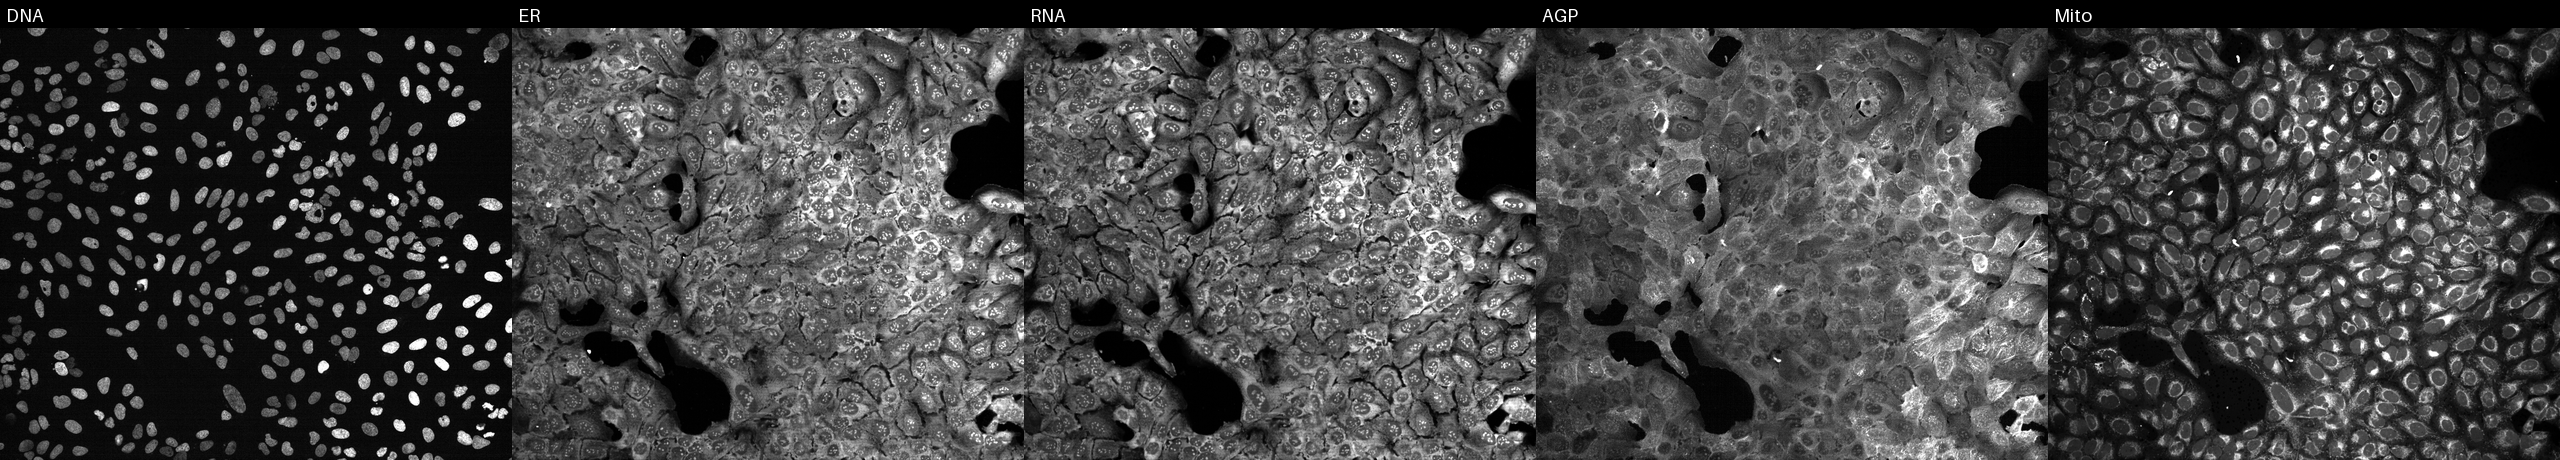
High-content fluorescence microscopy (Cell Painting). Cell line: U2OS. Perturbation: with GUSB knocked out by CRISPR. Channels (left→right): DNA (nuclei); ER (endoplasmic reticulum); RNA (nucleoli and cytoplasmic RNA); AGP (actin cytoskeleton, Golgi, and plasma membrane); Mito (mitochondria).